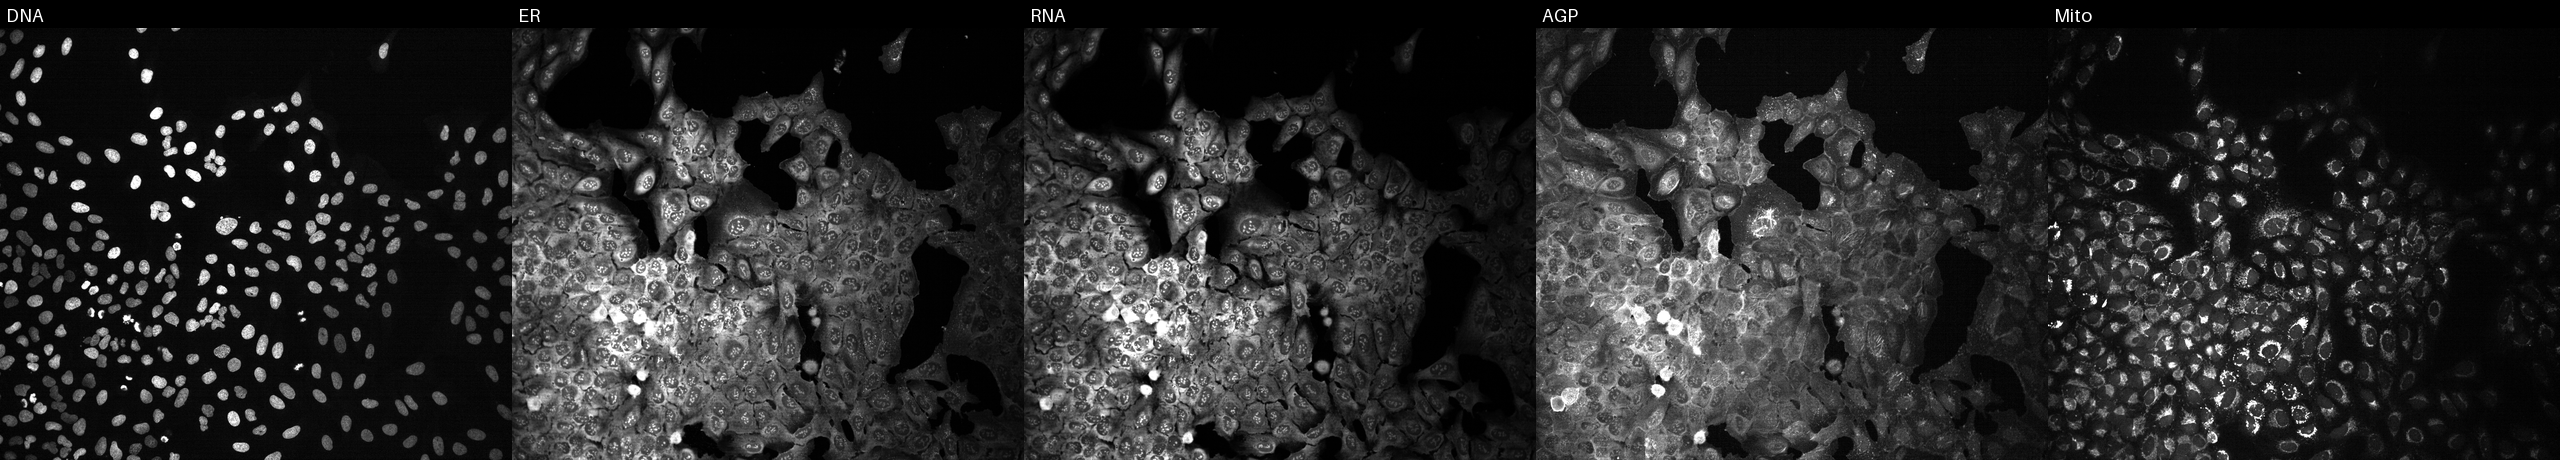
This image strip shows the five Cell Painting channels for a single field of U2OS cells with PRMT3 knocked out by CRISPR. Channels (left→right): Hoechst 33342, concanavalin A, SYTO 14, phalloidin and WGA, MitoTracker.